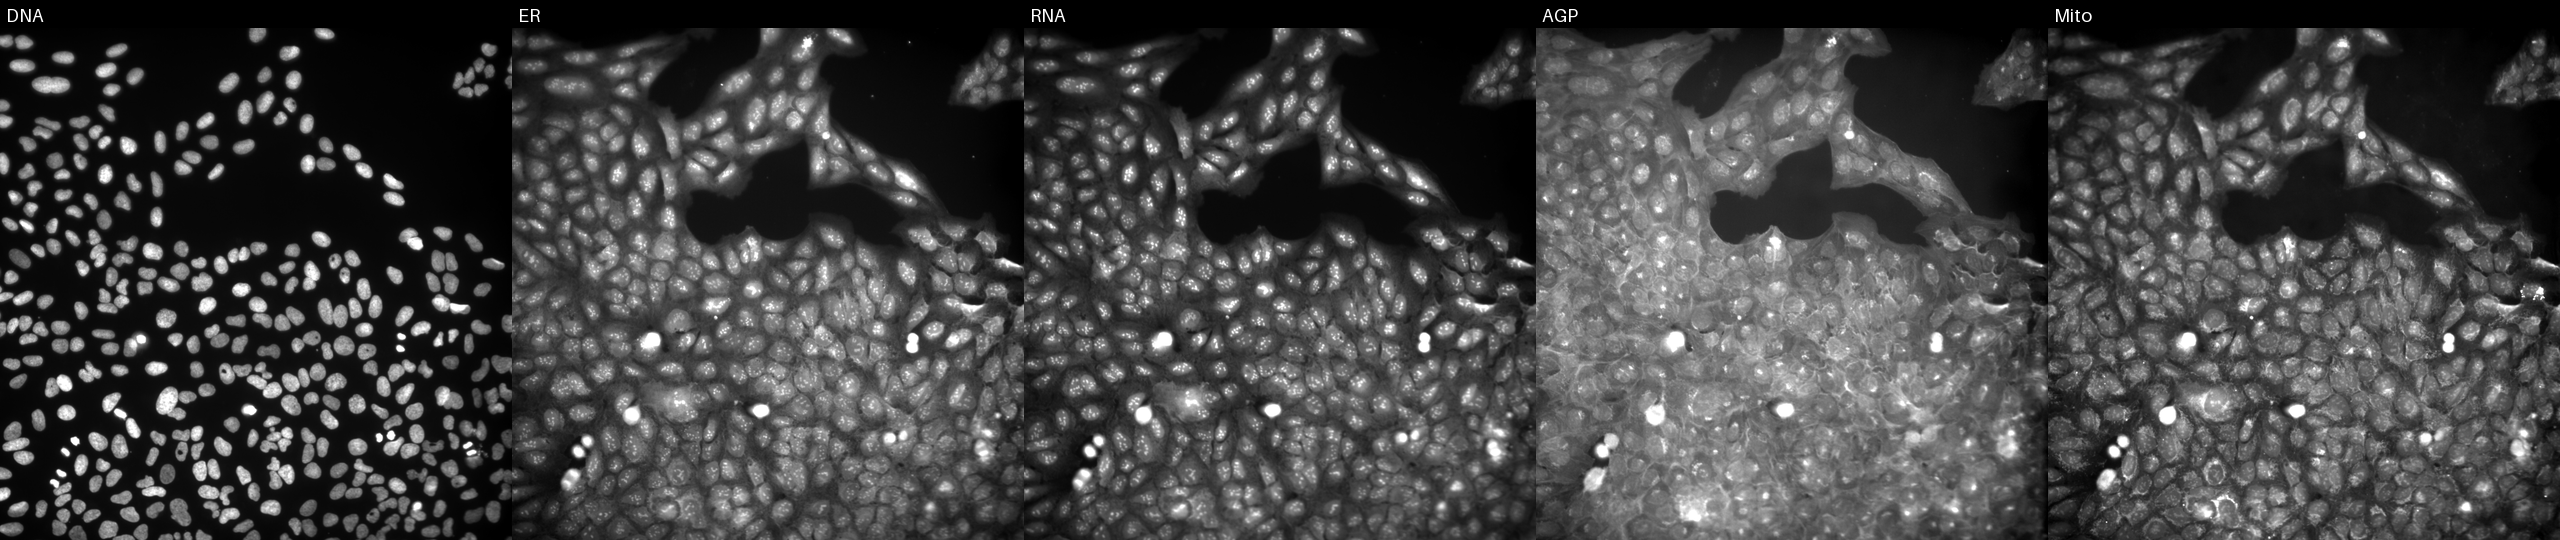
High-content fluorescence microscopy (Cell Painting). Cell line: U2OS. Perturbation: perturbed with a small-molecule compound (JUMP id JCP2022_016775). From left to right: DNA, ER, RNA, AGP, and Mito.